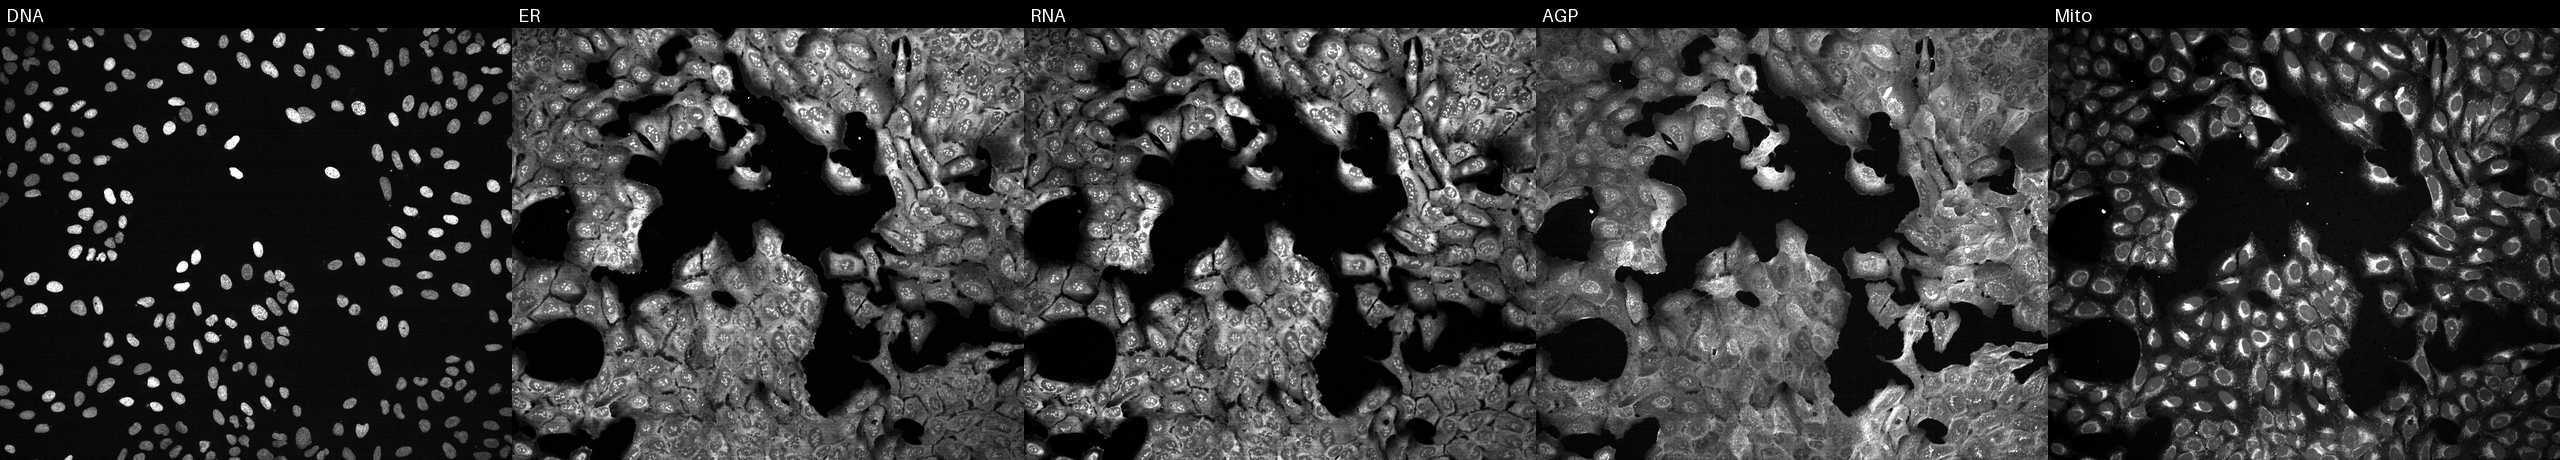
High-content fluorescence microscopy (Cell Painting). Cell line: U2OS. Perturbation: following CRISPR knockout of SLC13A1 (JUMP id JCP2022_806373). Panels show, left to right, DNA, ER, RNA, AGP, and Mito.